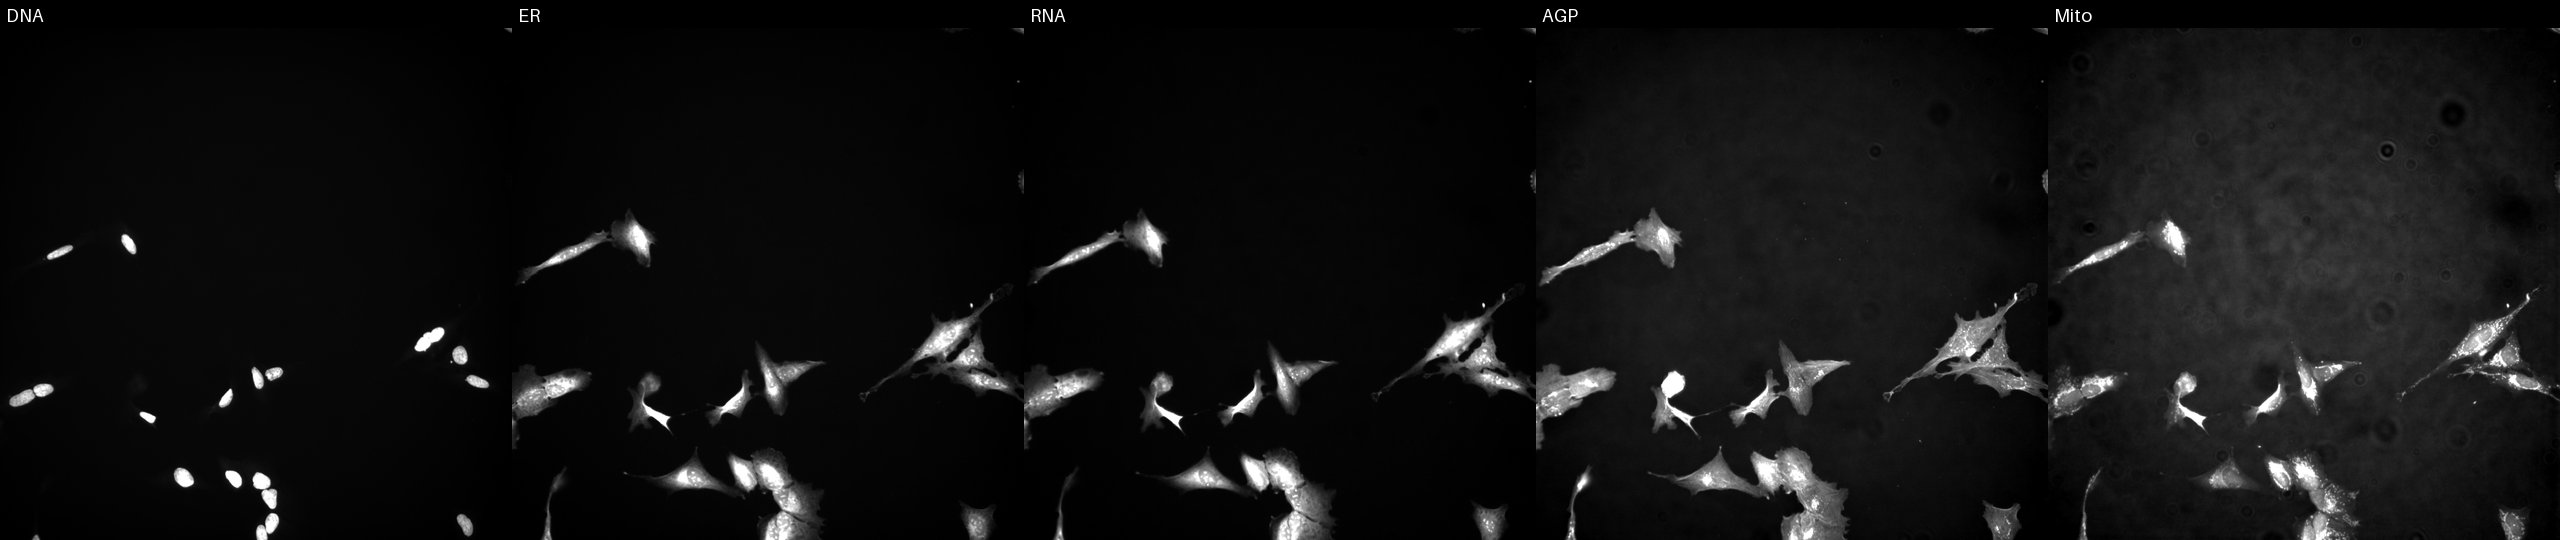
High-content fluorescence microscopy (Cell Painting). Cell line: U2OS. Perturbation: overexpressing PTPN14 via ORF transduction. From left to right: DNA (nuclei); ER (endoplasmic reticulum); RNA (nucleoli and cytoplasmic RNA); AGP (actin cytoskeleton, Golgi, and plasma membrane); Mito (mitochondria).